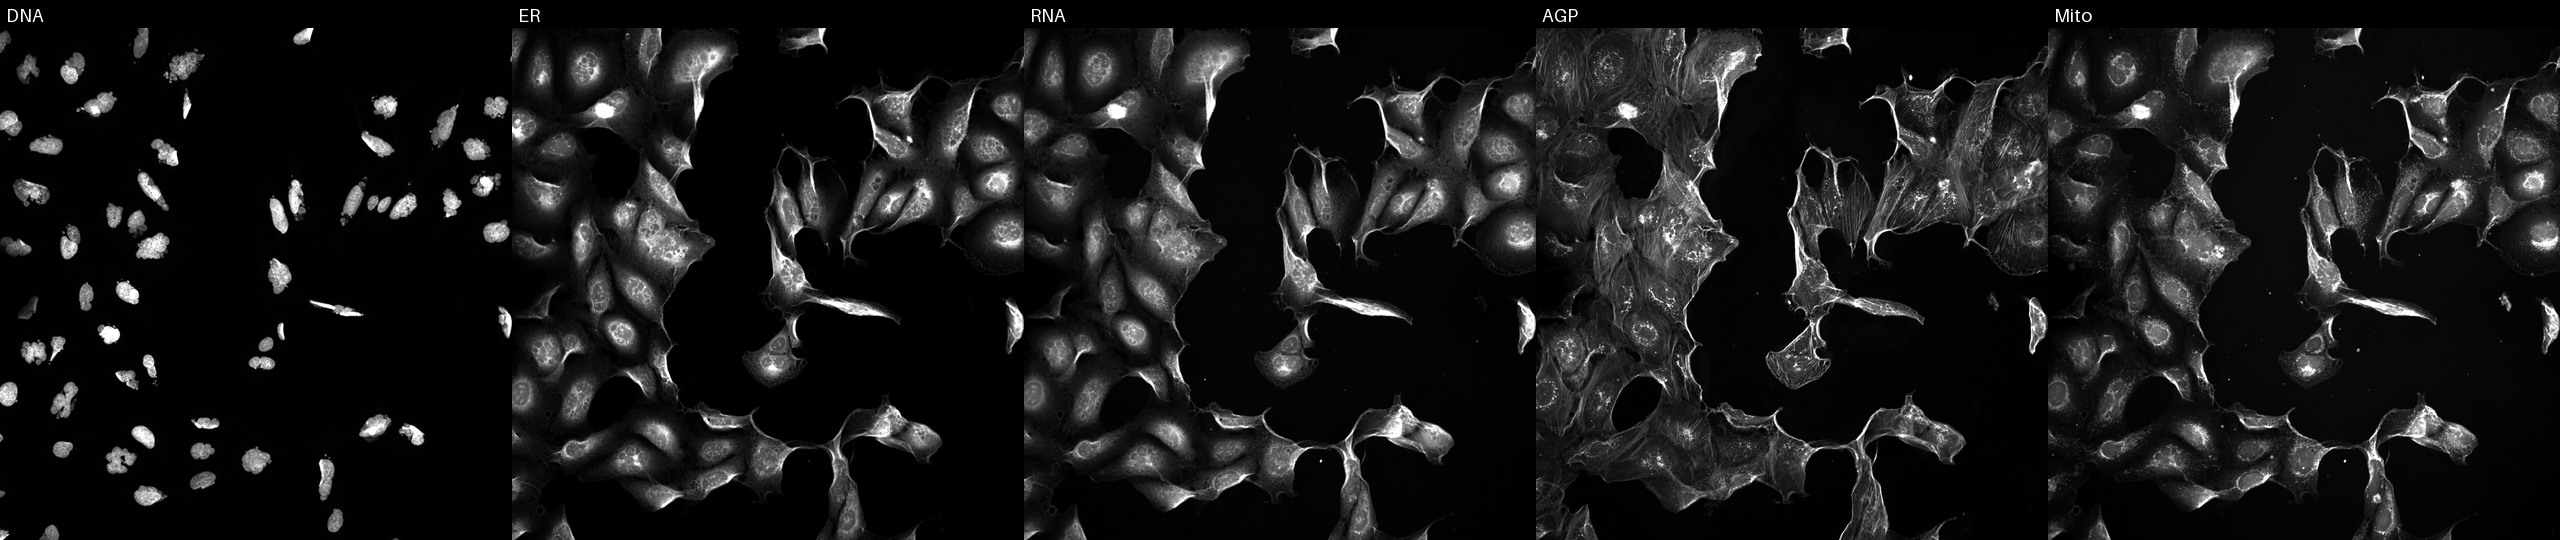
This image strip shows the five Cell Painting channels for a single field of U2OS cells treated with a small-molecule compound (InChIKey QTBWCSQGBMPECM-UHFFFAOYSA-N) (JUMP id JCP2022_075694). The five panels, left to right, show DNA (nuclei); ER (endoplasmic reticulum); RNA (nucleoli and cytoplasmic RNA); AGP (actin cytoskeleton, Golgi, and plasma membrane); Mito (mitochondria).